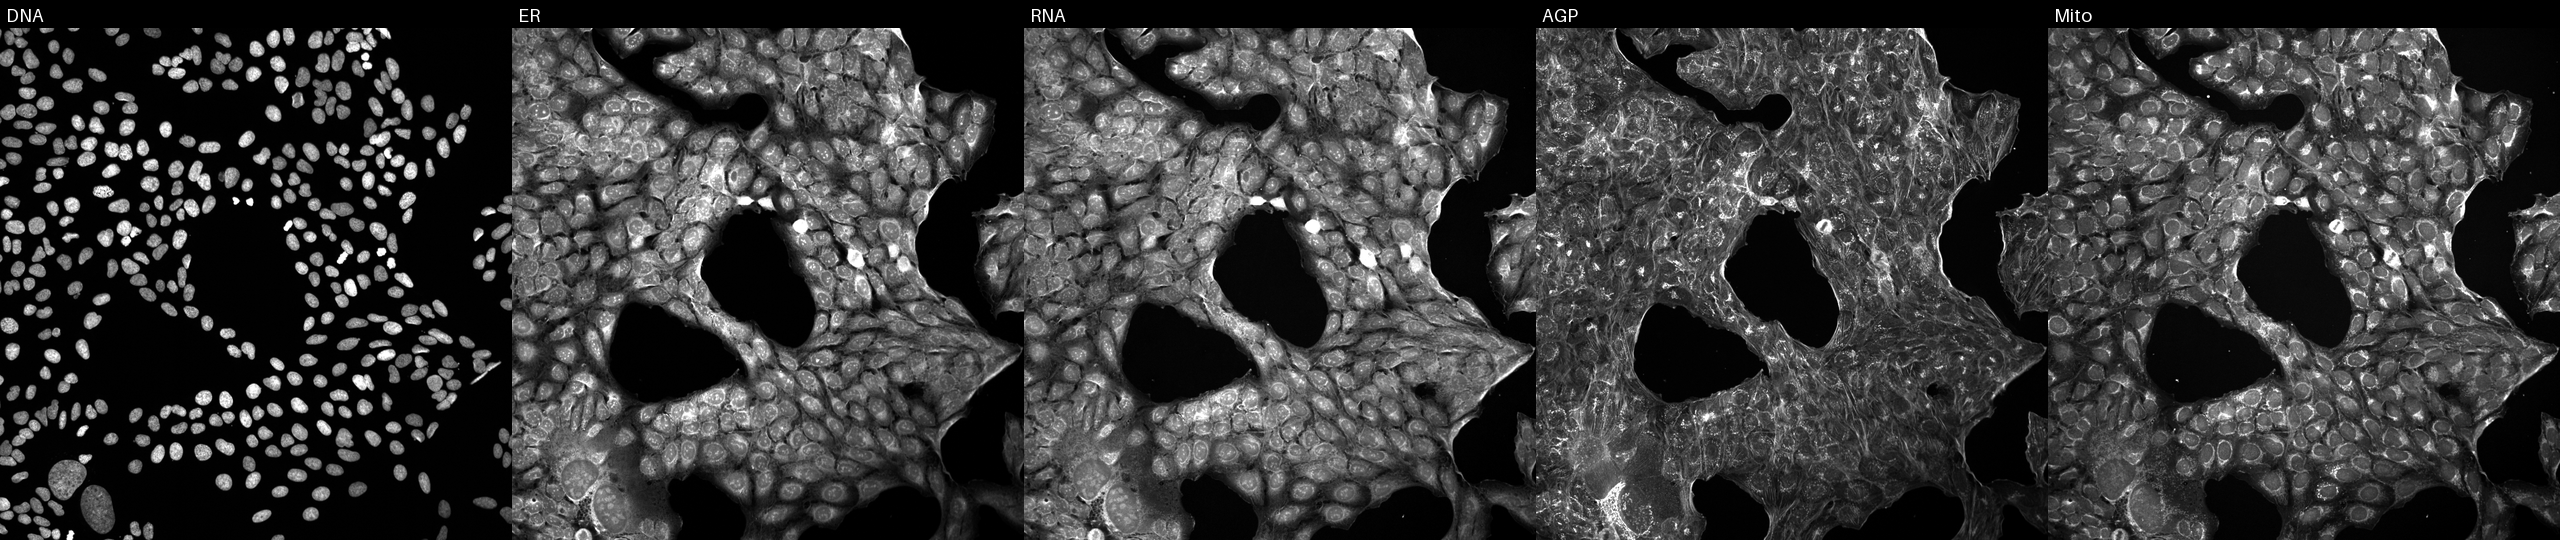
JUMP Cell Painting — COMPOUND plate. U2OS cells exposed to the positive-control compound LY2109761 (JUMP id JCP2022_035095). The five panels, left to right, show DNA (nuclei); ER (endoplasmic reticulum); RNA (nucleoli and cytoplasmic RNA); AGP (actin cytoskeleton, Golgi, and plasma membrane); Mito (mitochondria).